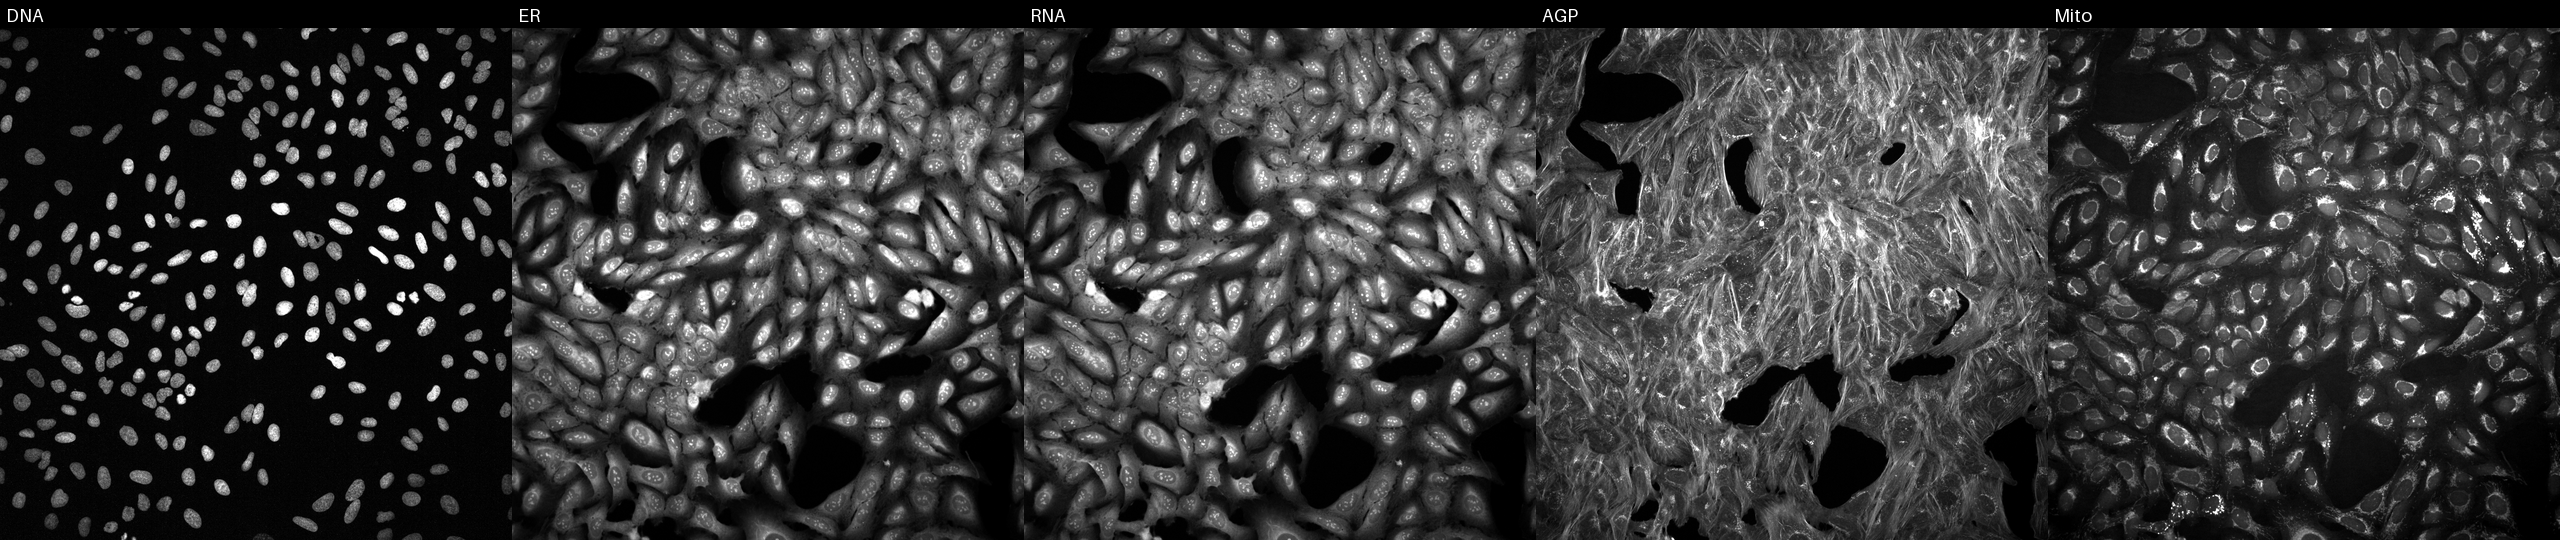
High-content fluorescence microscopy (Cell Painting). Cell line: U2OS. Perturbation: perturbed with a small-molecule compound [SMILES: CCOC(=O)c1cccc(CSC(=N)N)c1]. The five panels, left to right, show DNA (nuclei); ER (endoplasmic reticulum); RNA (nucleoli and cytoplasmic RNA); AGP (actin cytoskeleton, Golgi, and plasma membrane); Mito (mitochondria).